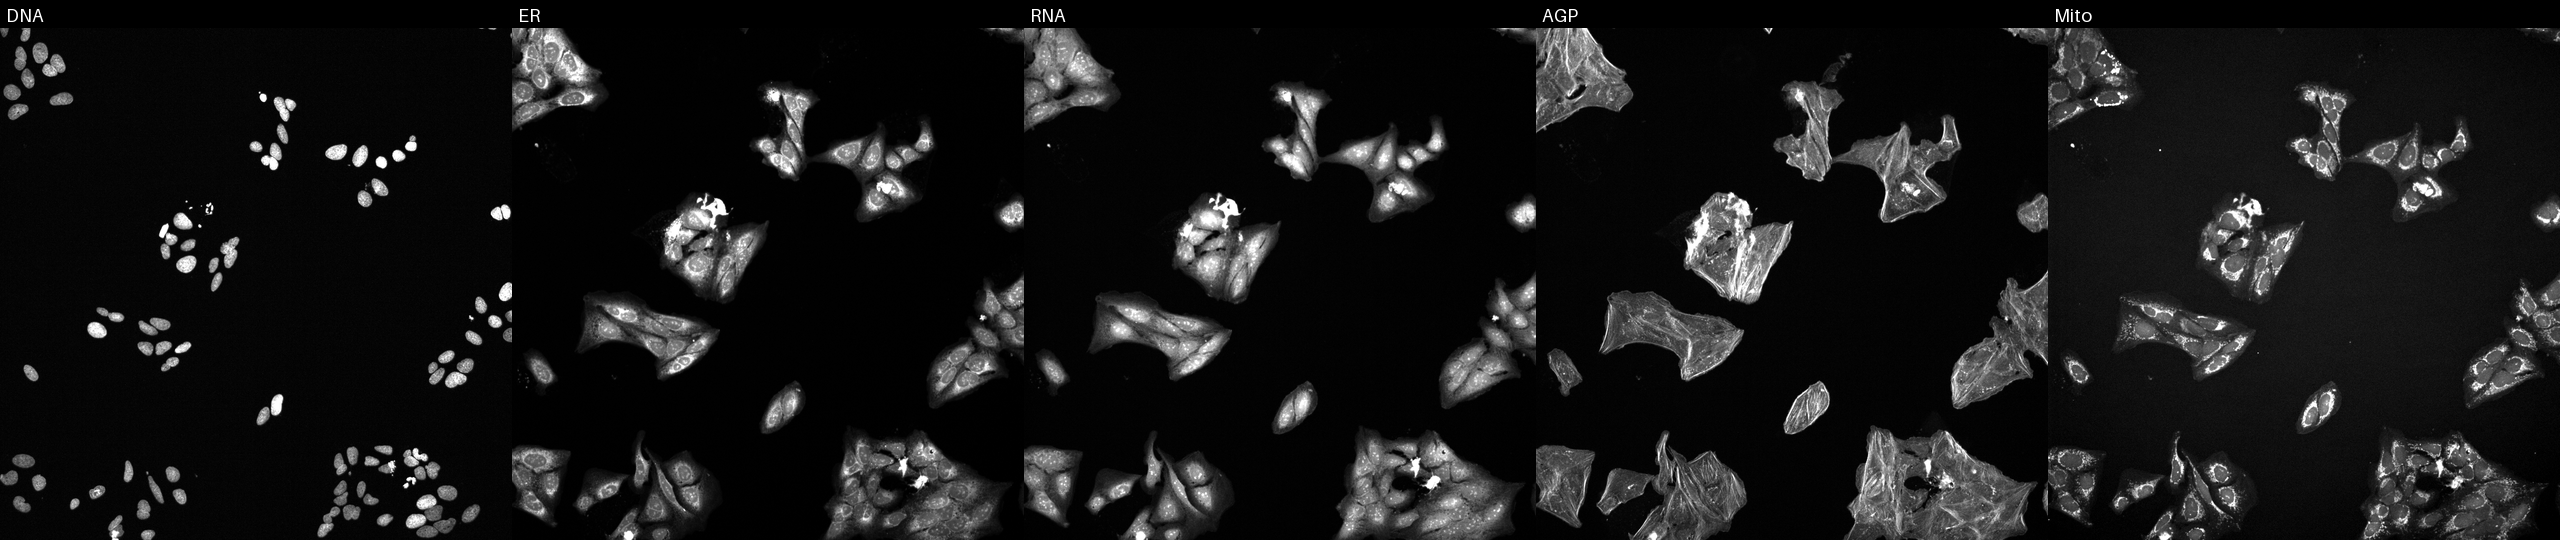
Five-channel Cell Painting image of U2OS cells perturbed with a small-molecule compound (InChIKey ZWVZORIKUNOTCS-UHFFFAOYSA-N) (JUMP id JCP2022_116188). The five panels, left to right, show DNA, ER, RNA, AGP, and Mito. Source 6, plate 110000293093, well B20.